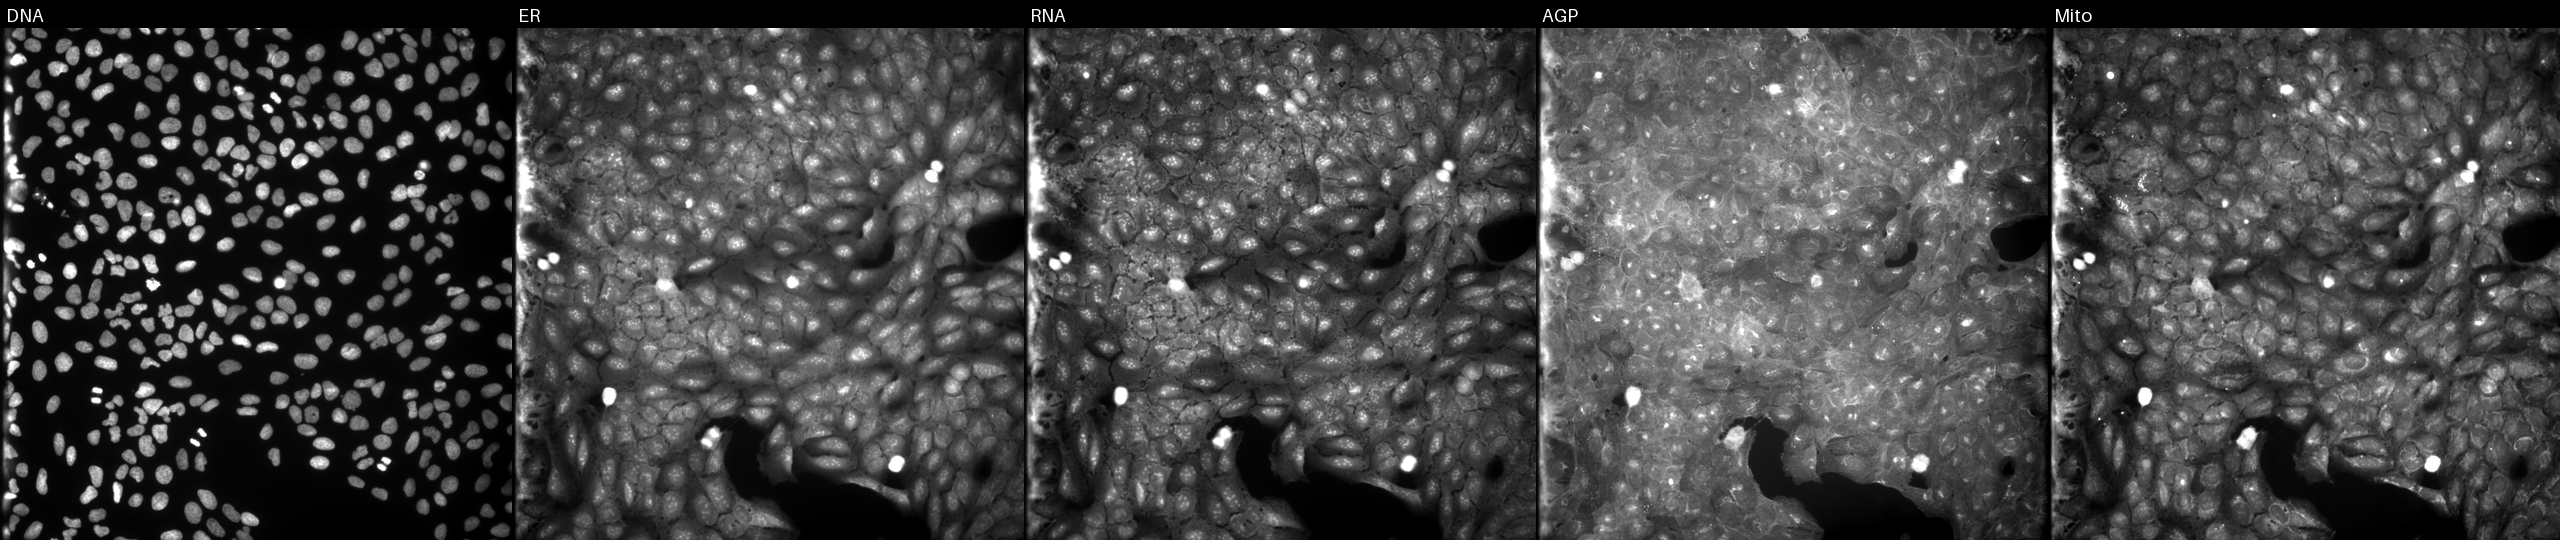
This image strip shows the five Cell Painting channels for a single field of U2OS cells perturbed with a small-molecule compound (InChIKey DIGCAFSNCARNNV-UHFFFAOYSA-N) [SMILES: CCN(CC)C(=O)N1CCN(c2ccc(N=c3cc[nH]c4cc5ccccc5cc34)cc2)CC1] (JUMP id JCP2022_016080). Panels show, left to right, DNA (nuclei); ER (endoplasmic reticulum); RNA (nucleoli and cytoplasmic RNA); AGP (actin cytoskeleton, Golgi, and plasma membrane); Mito (mitochondria).